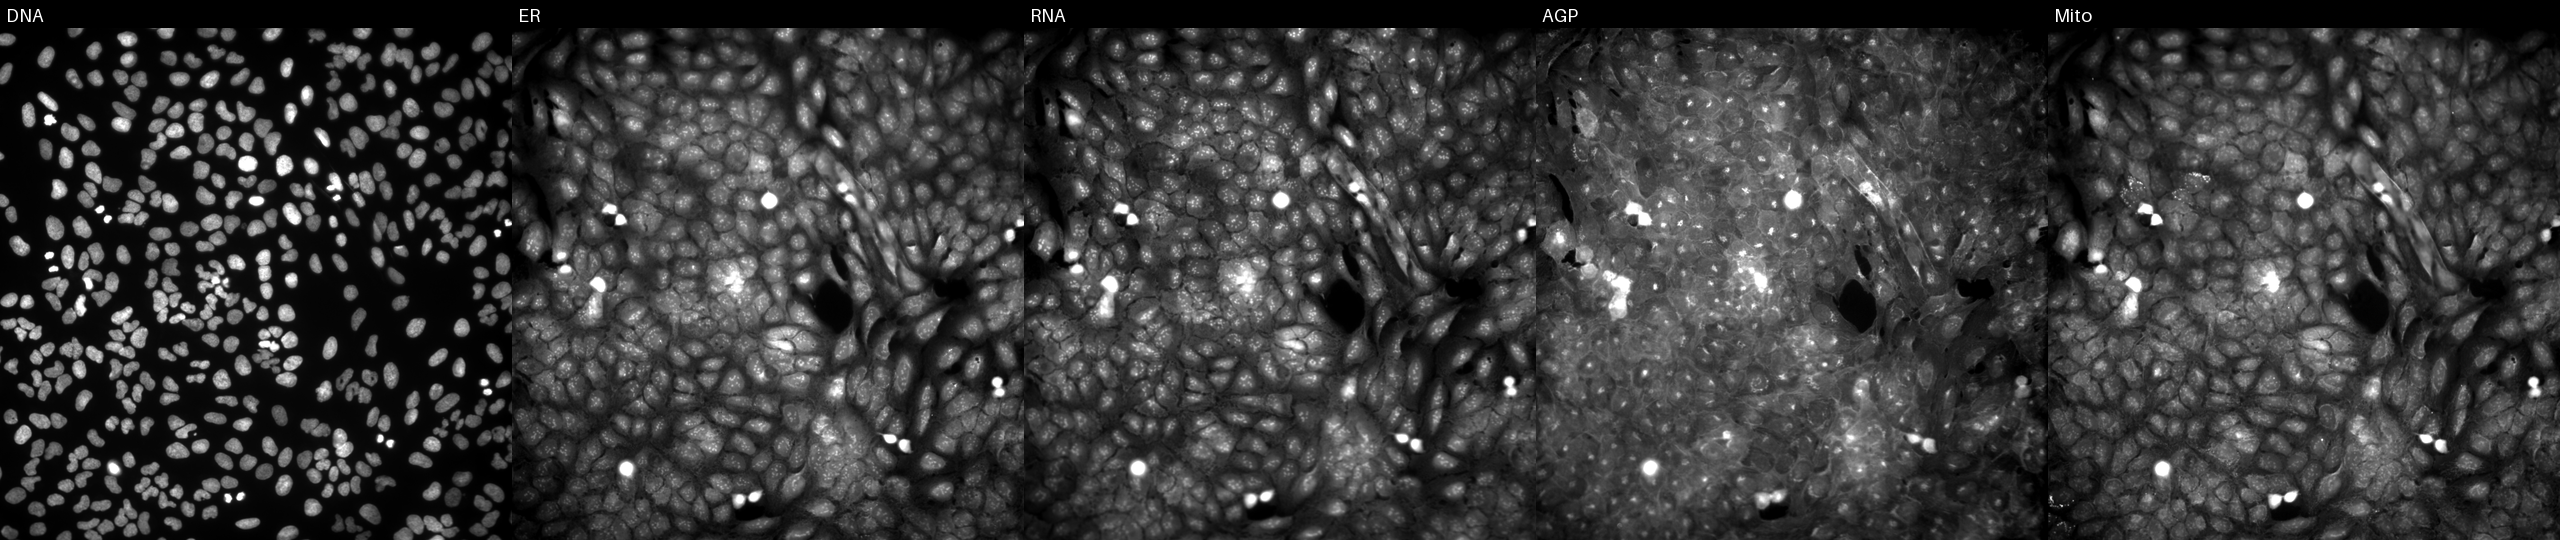
This image strip shows the five Cell Painting channels for a single field of U2OS cells exposed to a small-molecule compound (InChIKey FRHYGDBARSVRMC-UHFFFAOYSA-N). From left to right: DNA, ER, RNA, AGP, and Mito.